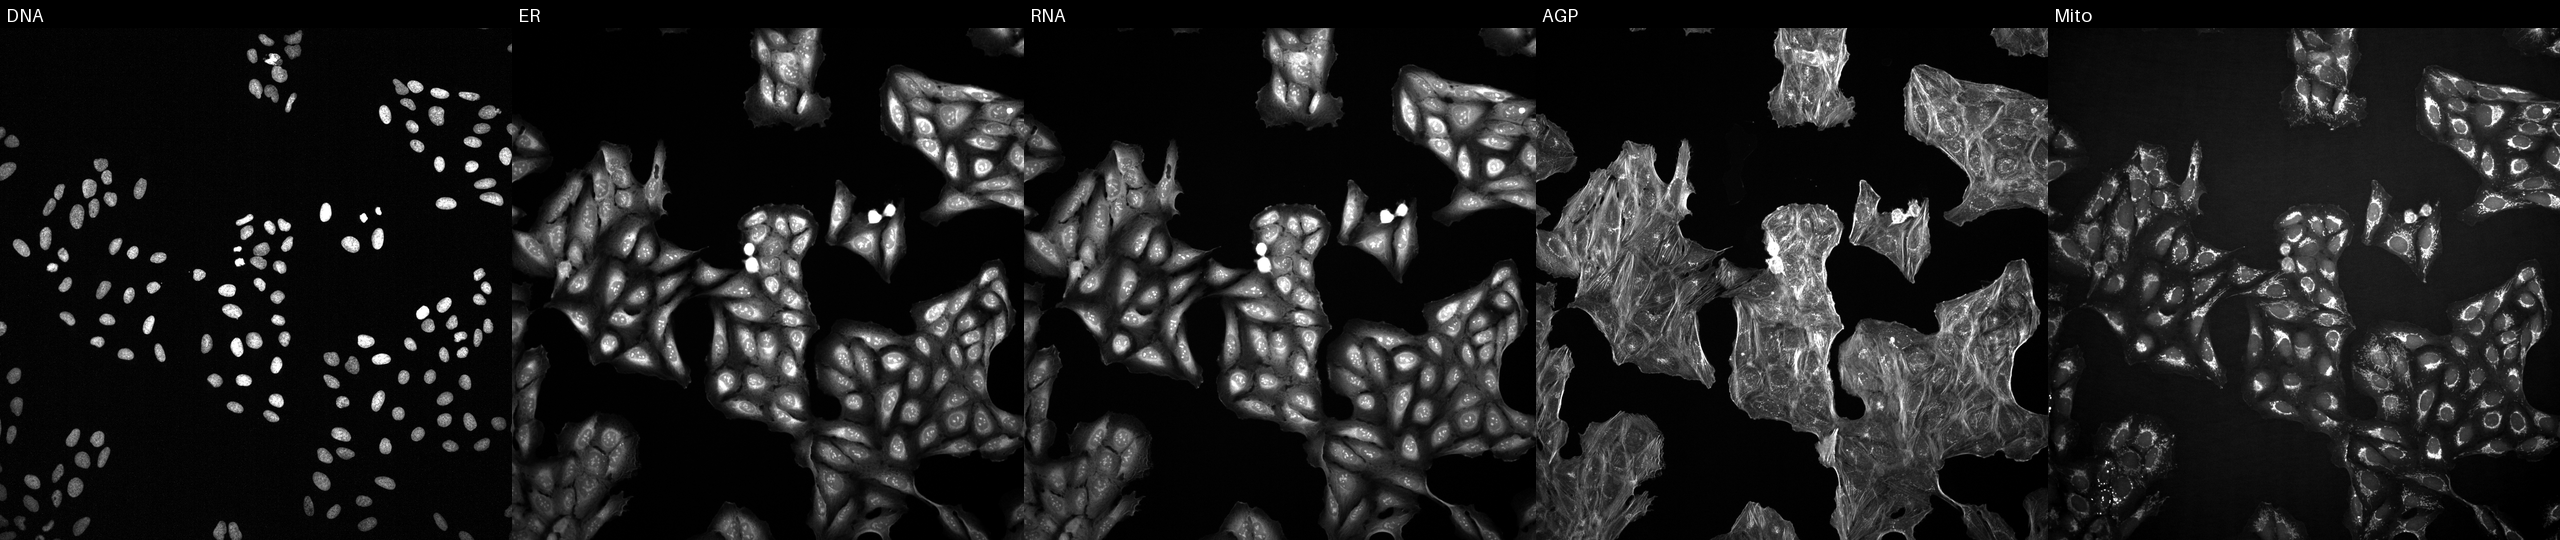
This image strip shows the five Cell Painting channels for a single field of U2OS cells perturbed with a small-molecule compound (InChIKey FZKILGBPQJBIRF-UHFFFAOYSA-N). Channels (left→right): DNA, ER, RNA, AGP, and Mito. Source 2, plate 1053601763, well J07.